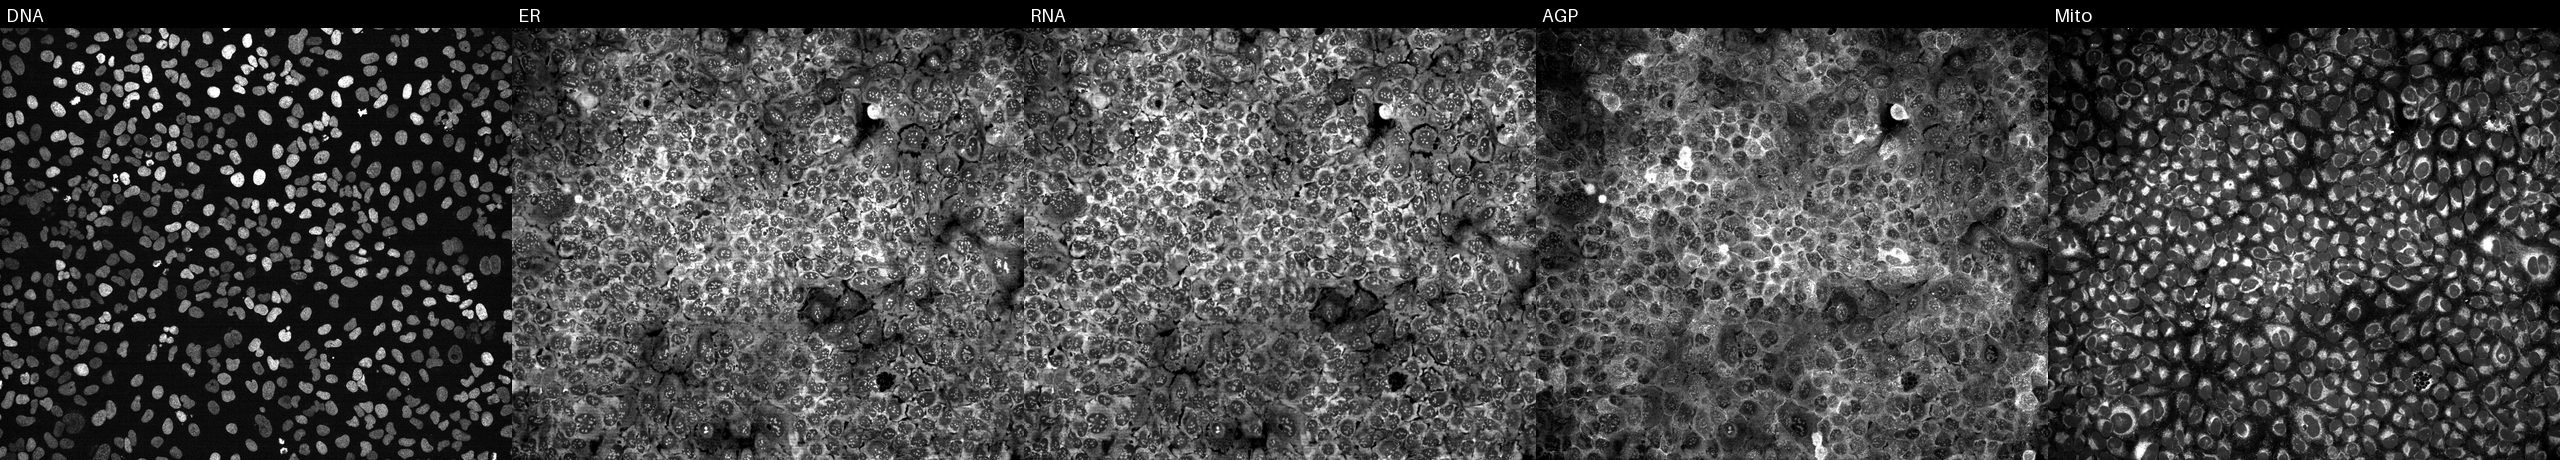
High-content fluorescence microscopy (Cell Painting). Cell line: U2OS. Perturbation: CRISPR-edited to disrupt BCL2A1. The five panels, left to right, show Hoechst 33342, concanavalin A, SYTO 14, phalloidin and WGA, MitoTracker.